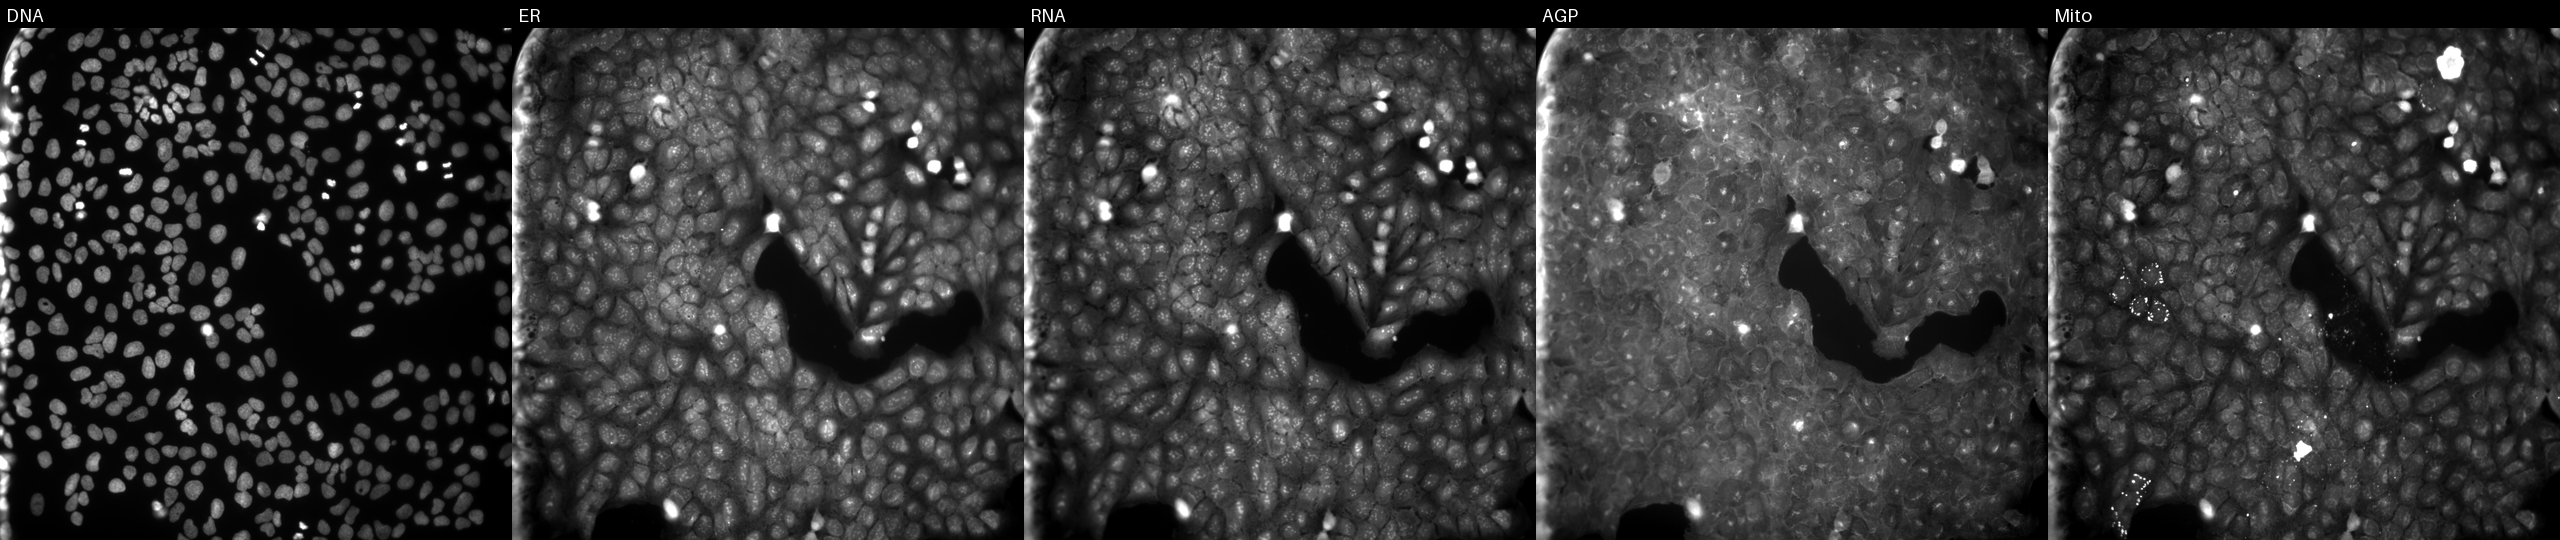
U2OS cells, Cell Painting assay, treated with a small-molecule compound (JUMP id JCP2022_070643). The five panels, left to right, show Hoechst 33342, concanavalin A, SYTO 14, phalloidin and WGA, MitoTracker. Each panel is percentile-stretched 16-bit fluorescence.